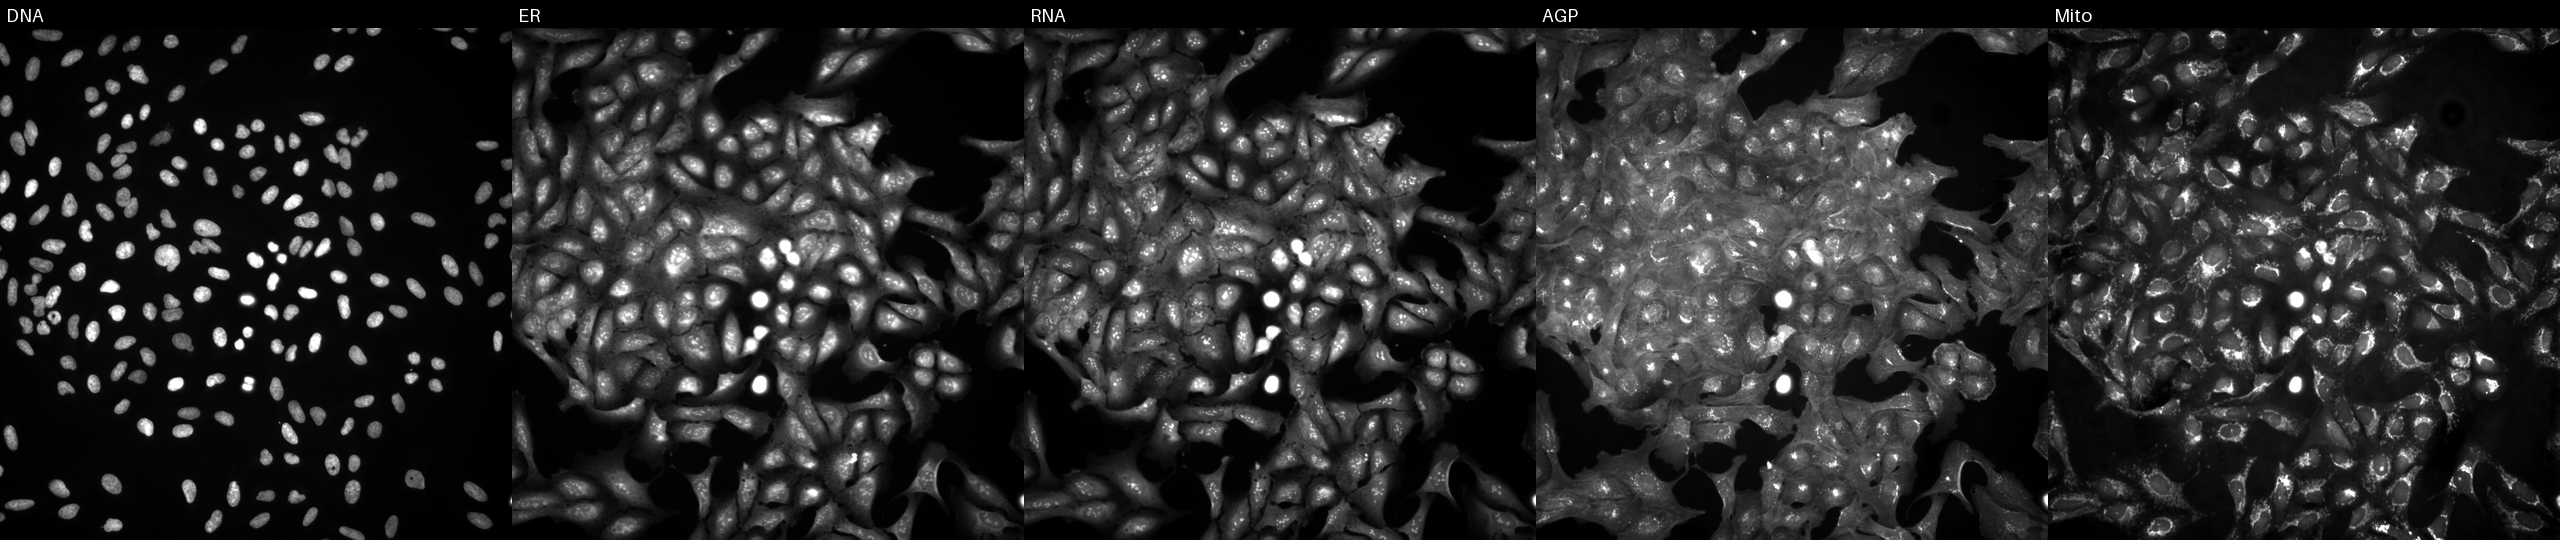
Five-channel Cell Painting image of U2OS cells in an empty control well (no perturbation) (JUMP id JCP2022_999999). Channels (left→right): DNA, ER, RNA, AGP, and Mito.